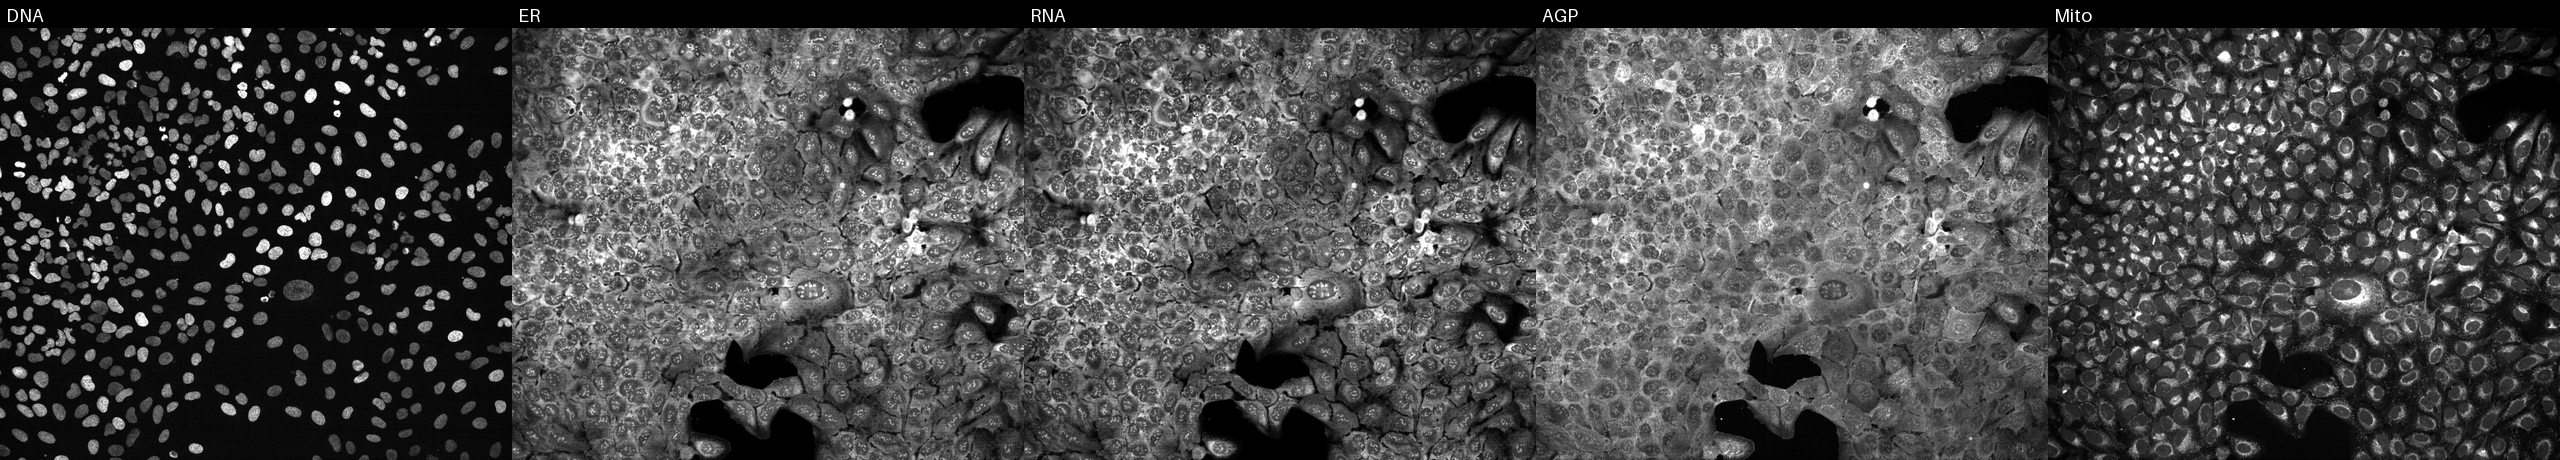
High-content fluorescence microscopy (Cell Painting). Cell line: U2OS. Perturbation: with TXNRD3 knocked out by CRISPR (JUMP id JCP2022_807427). From left to right: Hoechst 33342, concanavalin A, SYTO 14, phalloidin and WGA, MitoTracker.